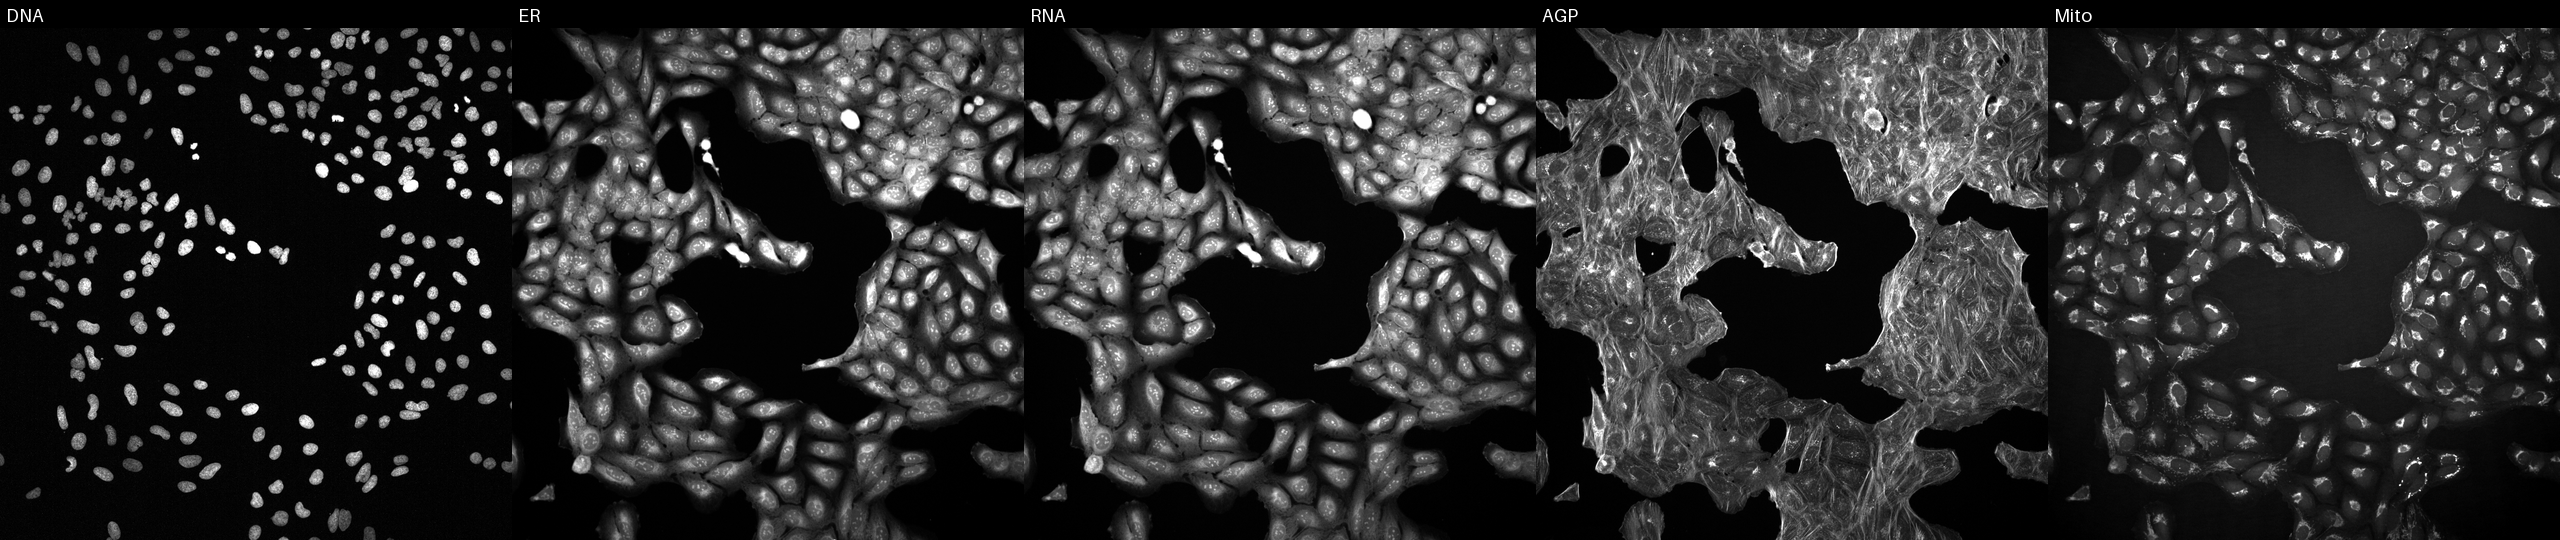
This image strip shows the five Cell Painting channels for a single field of U2OS cells perturbed with a small-molecule compound (JUMP id JCP2022_002965). The five panels, left to right, show DNA (nuclei); ER (endoplasmic reticulum); RNA (nucleoli and cytoplasmic RNA); AGP (actin cytoskeleton, Golgi, and plasma membrane); Mito (mitochondria).